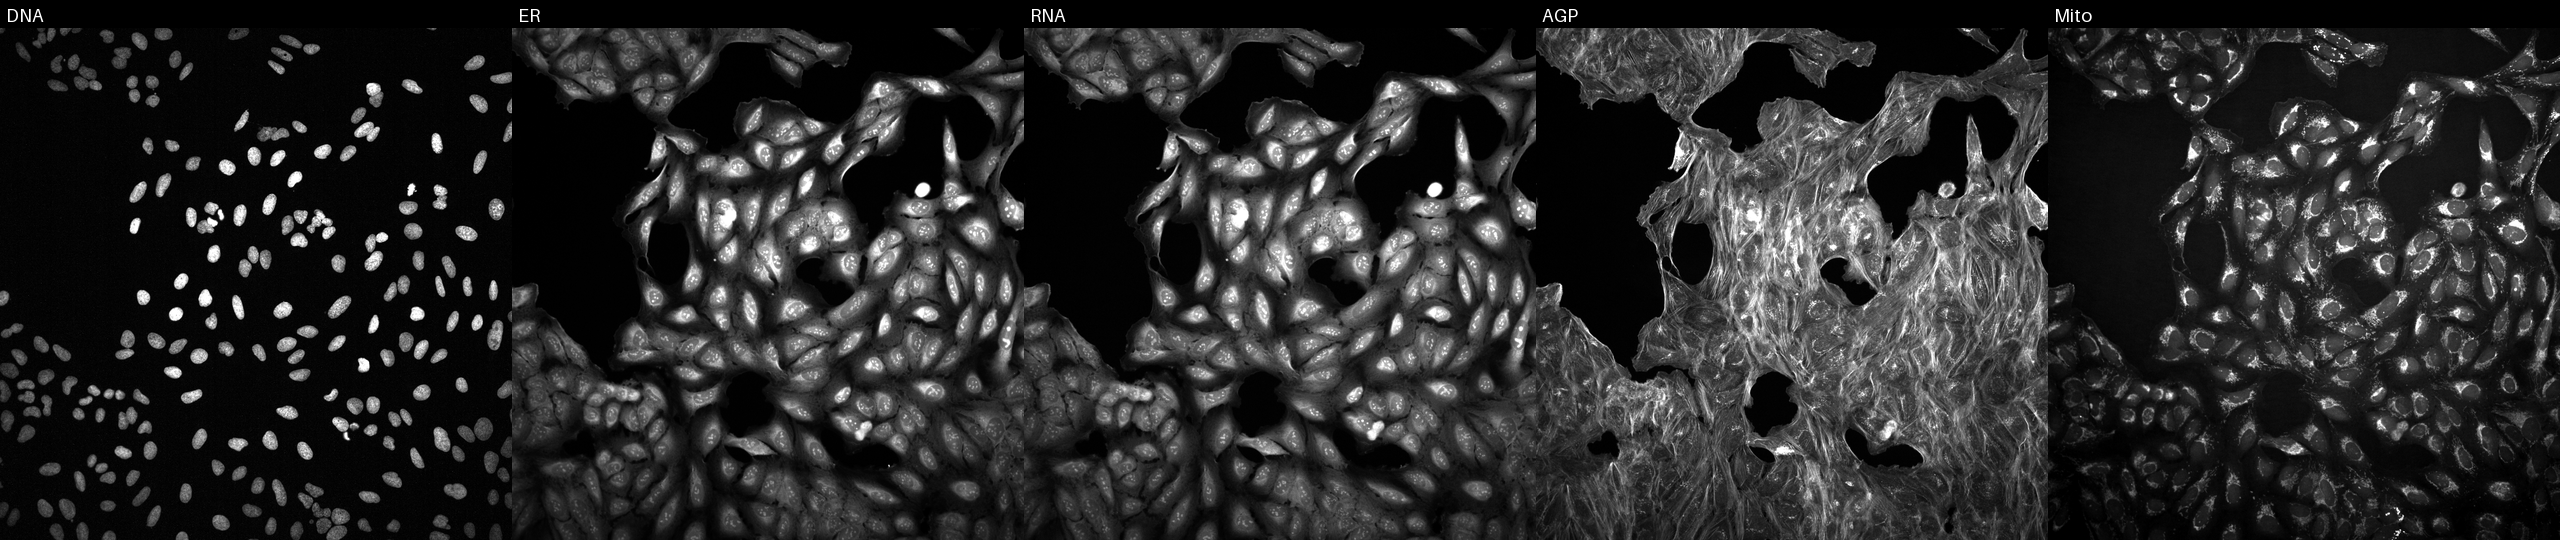
The five panels, left to right, show DNA, ER, RNA, AGP, and Mito. U2OS osteosarcoma cells treated with DMSO vehicle only (negative control). Cell Painting assay, JUMP-CP dataset.